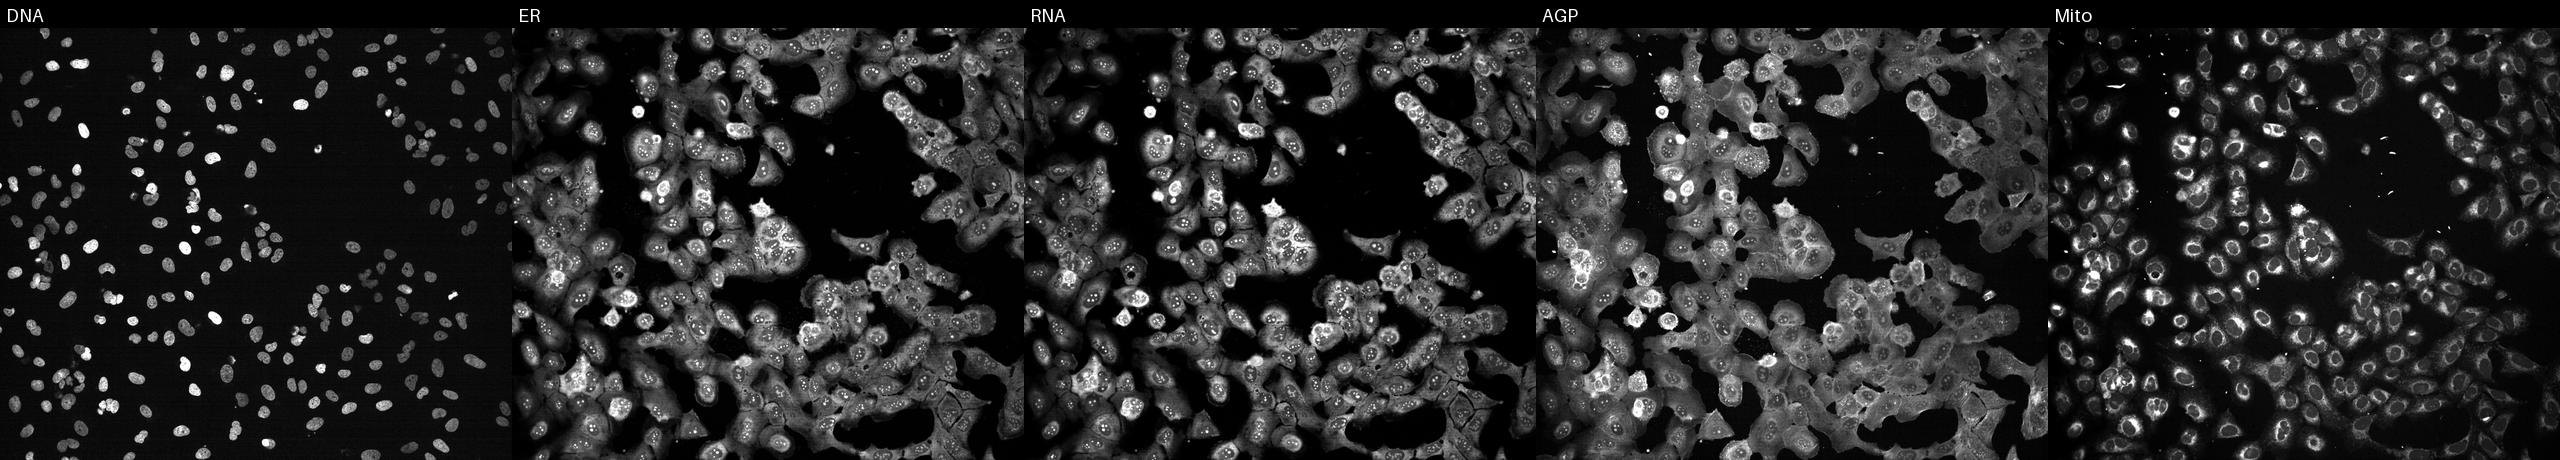
JUMP Cell Painting — CRISPR plate. U2OS cells CRISPR-edited to disrupt CCT2. From left to right: Hoechst 33342, concanavalin A, SYTO 14, phalloidin and WGA, MitoTracker.